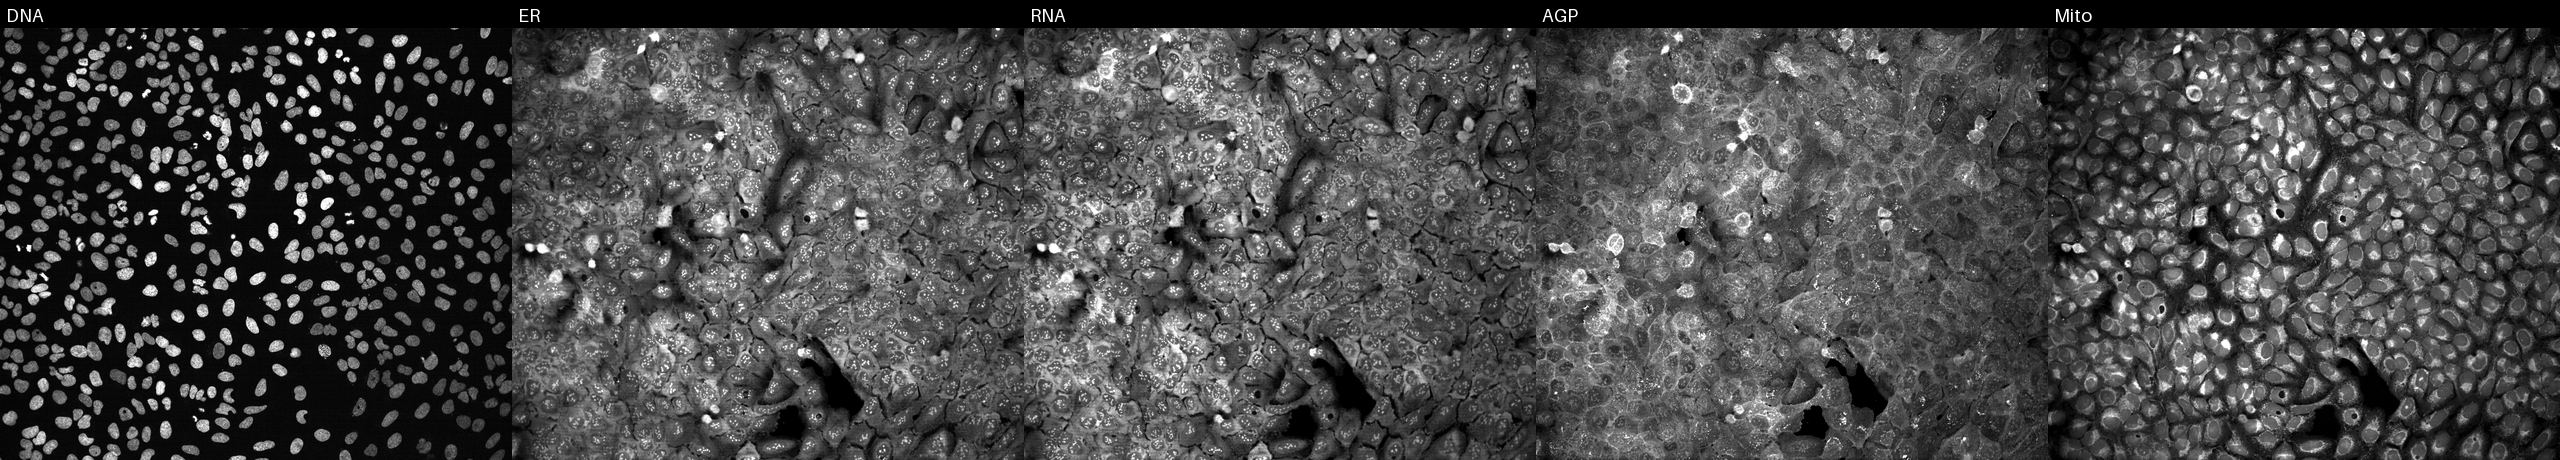
High-content fluorescence microscopy (Cell Painting). Cell line: U2OS. Perturbation: following CRISPR knockout of SLC13A1 (JUMP id JCP2022_806373). The five panels, left to right, show Hoechst 33342, concanavalin A, SYTO 14, phalloidin and WGA, MitoTracker.